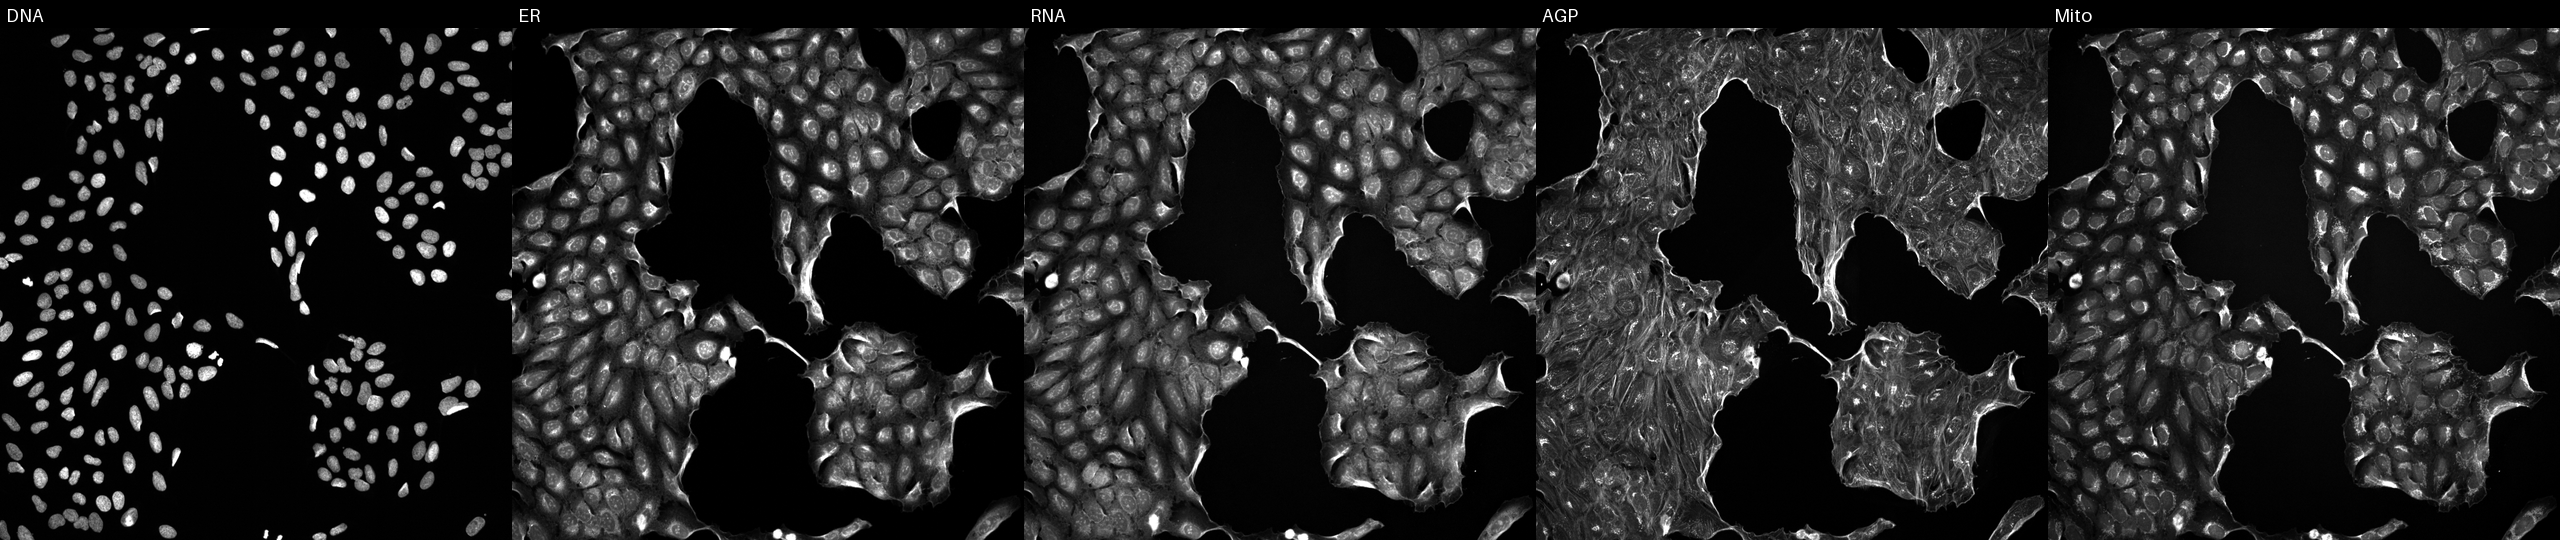
This image strip shows the five Cell Painting channels for a single field of U2OS cells treated with DMSO vehicle only (negative control). Panels show, left to right, DNA, ER, RNA, AGP, and Mito.